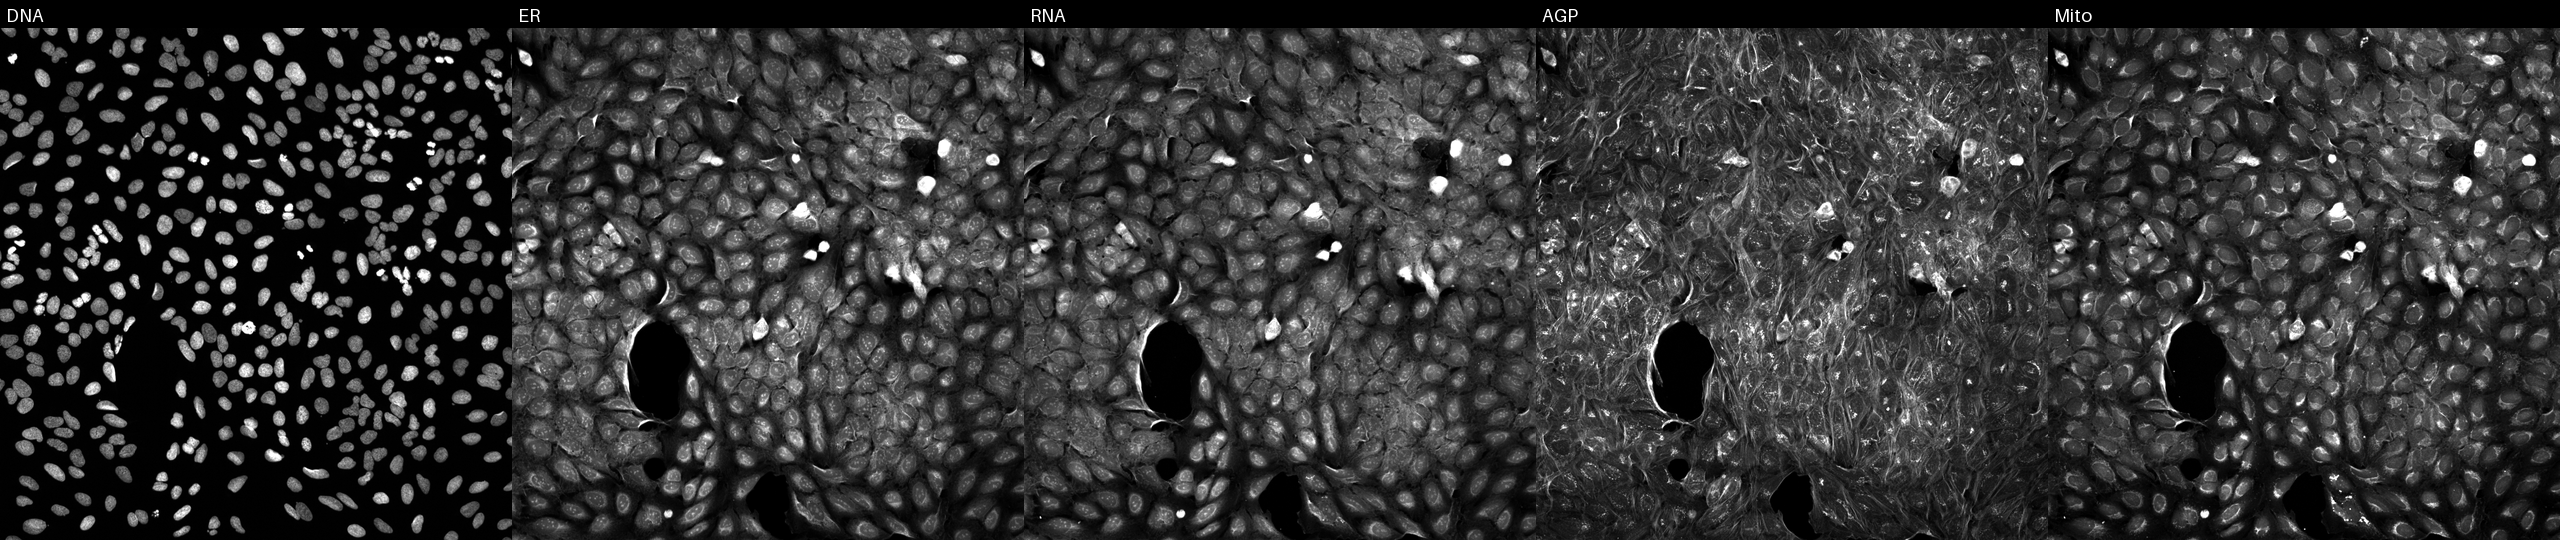
U2OS cells, Cell Painting assay, exposed to a small-molecule compound (InChIKey BJEQYFNSWBRODU-UHFFFAOYSA-N) [SMILES: CCCc1n[nH]c(=NC(=O)c2cnn(-c3ccc(=O)[nH]n3)c2C(F)(F)F)s1] (JUMP id JCP2022_006710). Panels show, left to right, DNA (nuclei); ER (endoplasmic reticulum); RNA (nucleoli and cytoplasmic RNA); AGP (actin cytoskeleton, Golgi, and plasma membrane); Mito (mitochondria). Each panel is percentile-stretched 16-bit fluorescence. Source 5, plate APTJUM105, well P10.